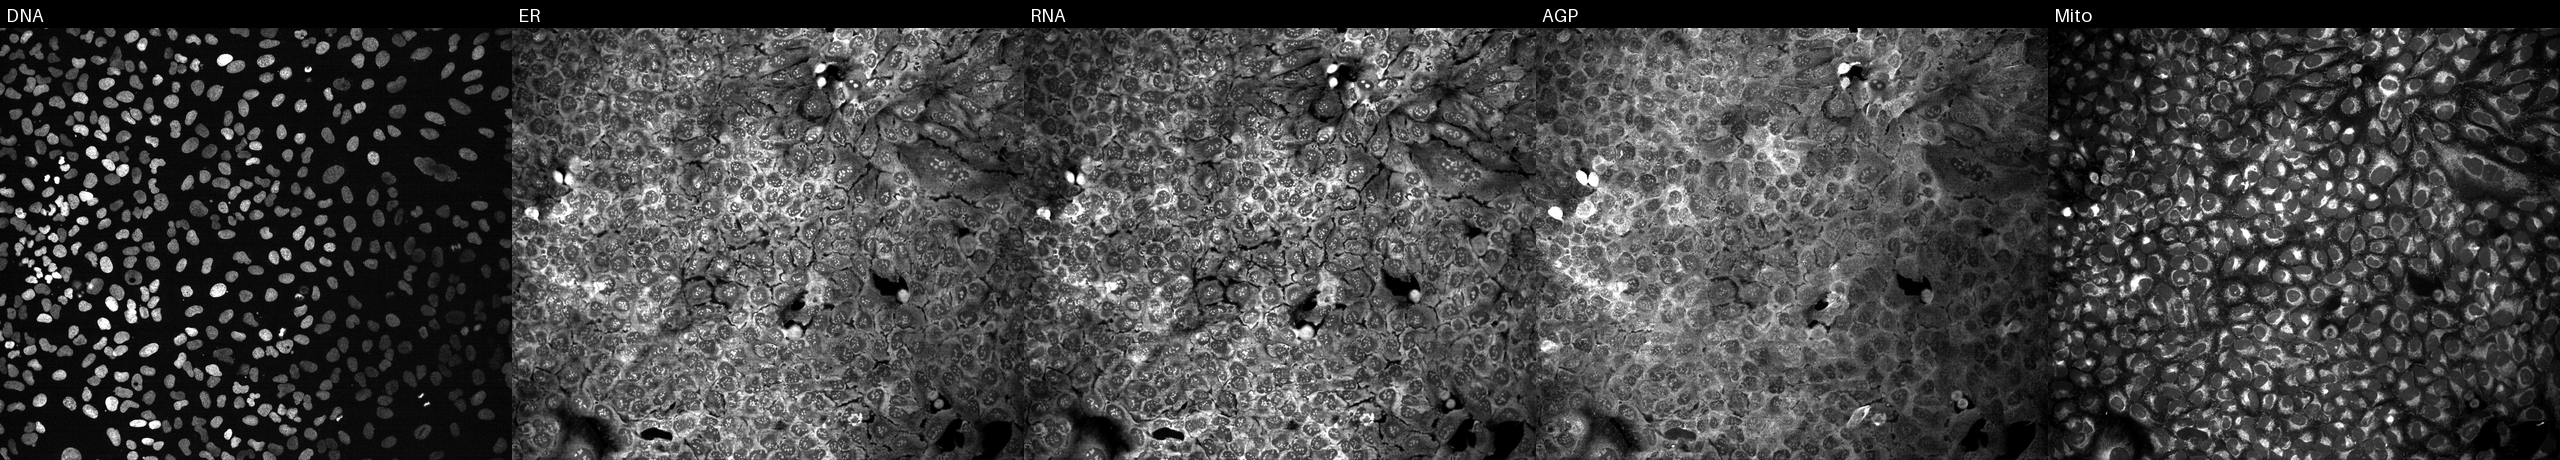
This image strip shows the five Cell Painting channels for a single field of U2OS cells with RNASE2 knocked out by CRISPR (JUMP id JCP2022_805984). The five panels, left to right, show Hoechst 33342, concanavalin A, SYTO 14, phalloidin and WGA, MitoTracker.